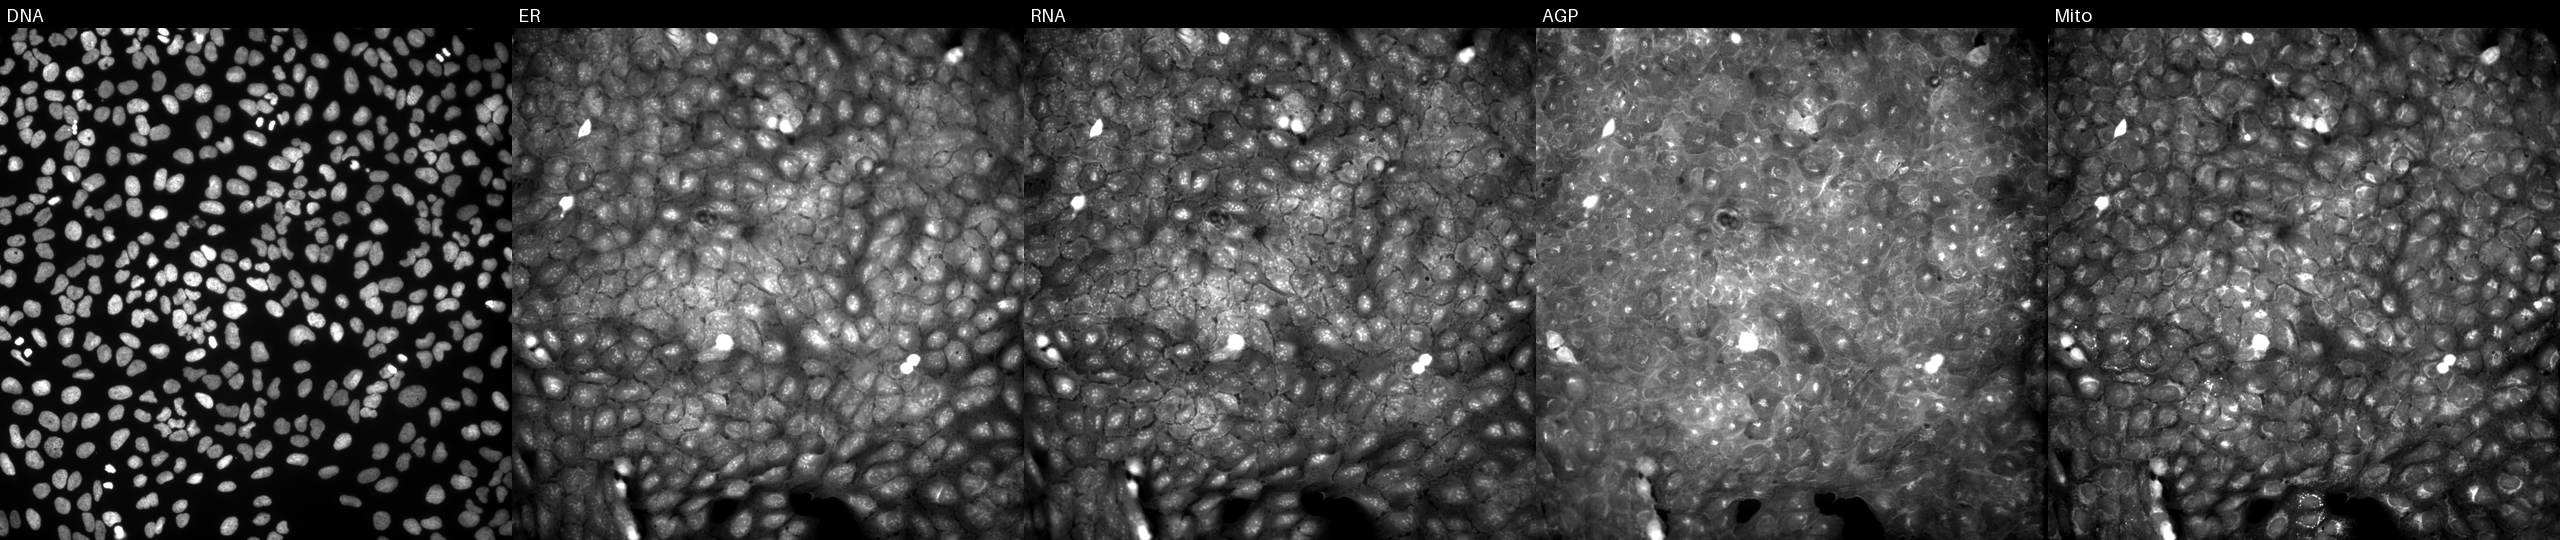
The five panels, left to right, show DNA (nuclei); ER (endoplasmic reticulum); RNA (nucleoli and cytoplasmic RNA); AGP (actin cytoskeleton, Golgi, and plasma membrane); Mito (mitochondria). U2OS osteosarcoma cells exposed to DMSO alone as a negative control (JUMP id JCP2022_033924). Cell Painting assay, JUMP-CP dataset. Source 9, plate GR00003381, well U23.